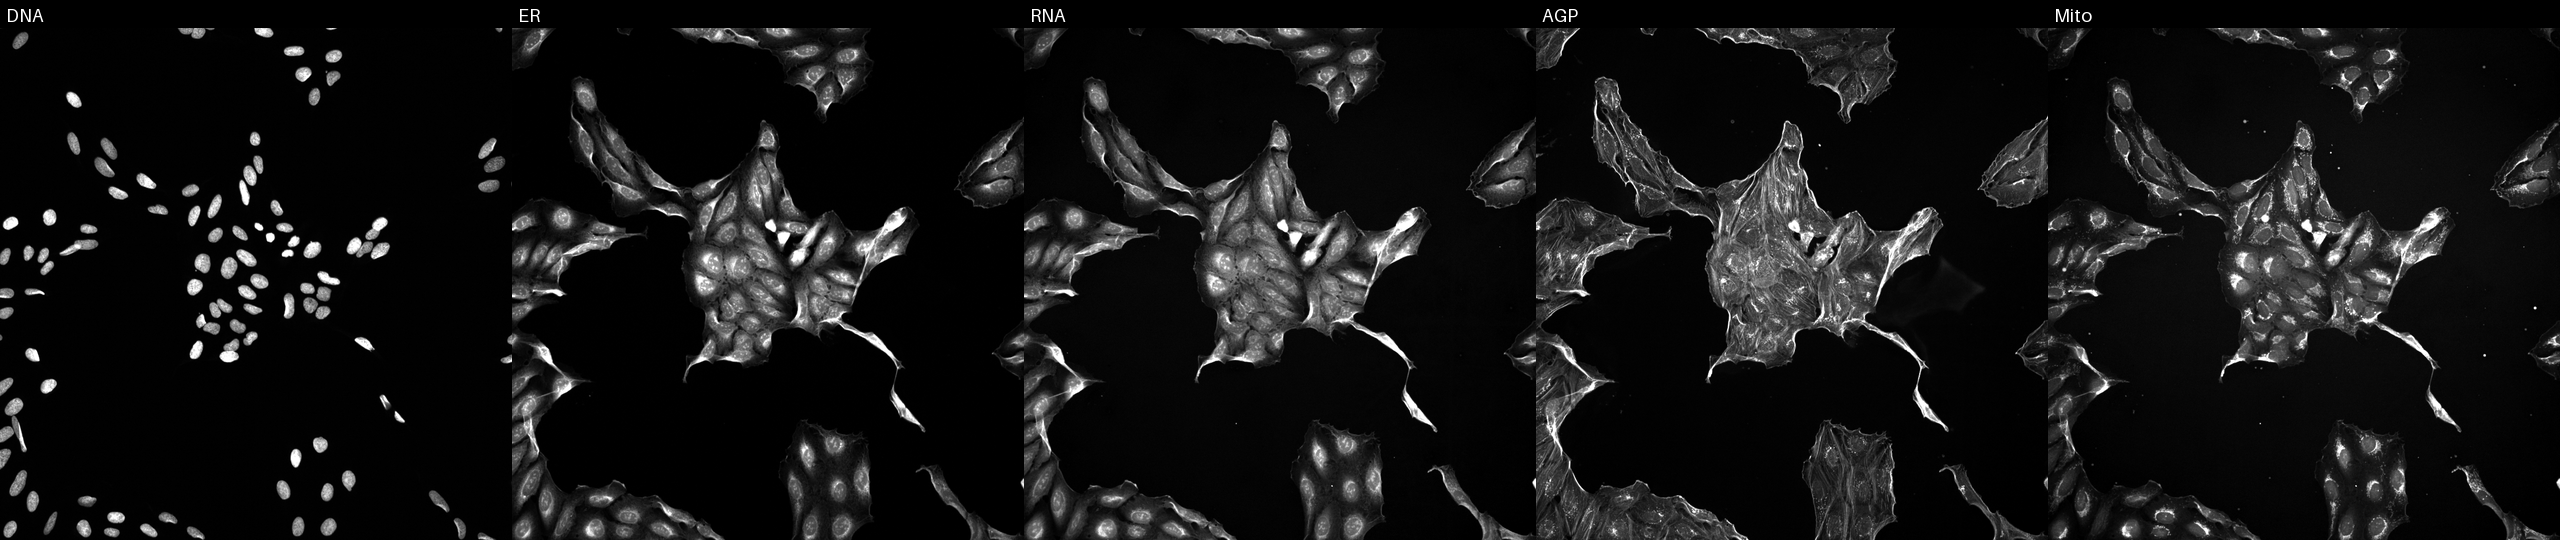
U2OS cells, Cell Painting assay, treated with a small-molecule compound [SMILES: CCCCCCCCO] (JUMP id JCP2022_043547). From left to right: DNA, ER, RNA, AGP, and Mito. Each panel is percentile-stretched 16-bit fluorescence.